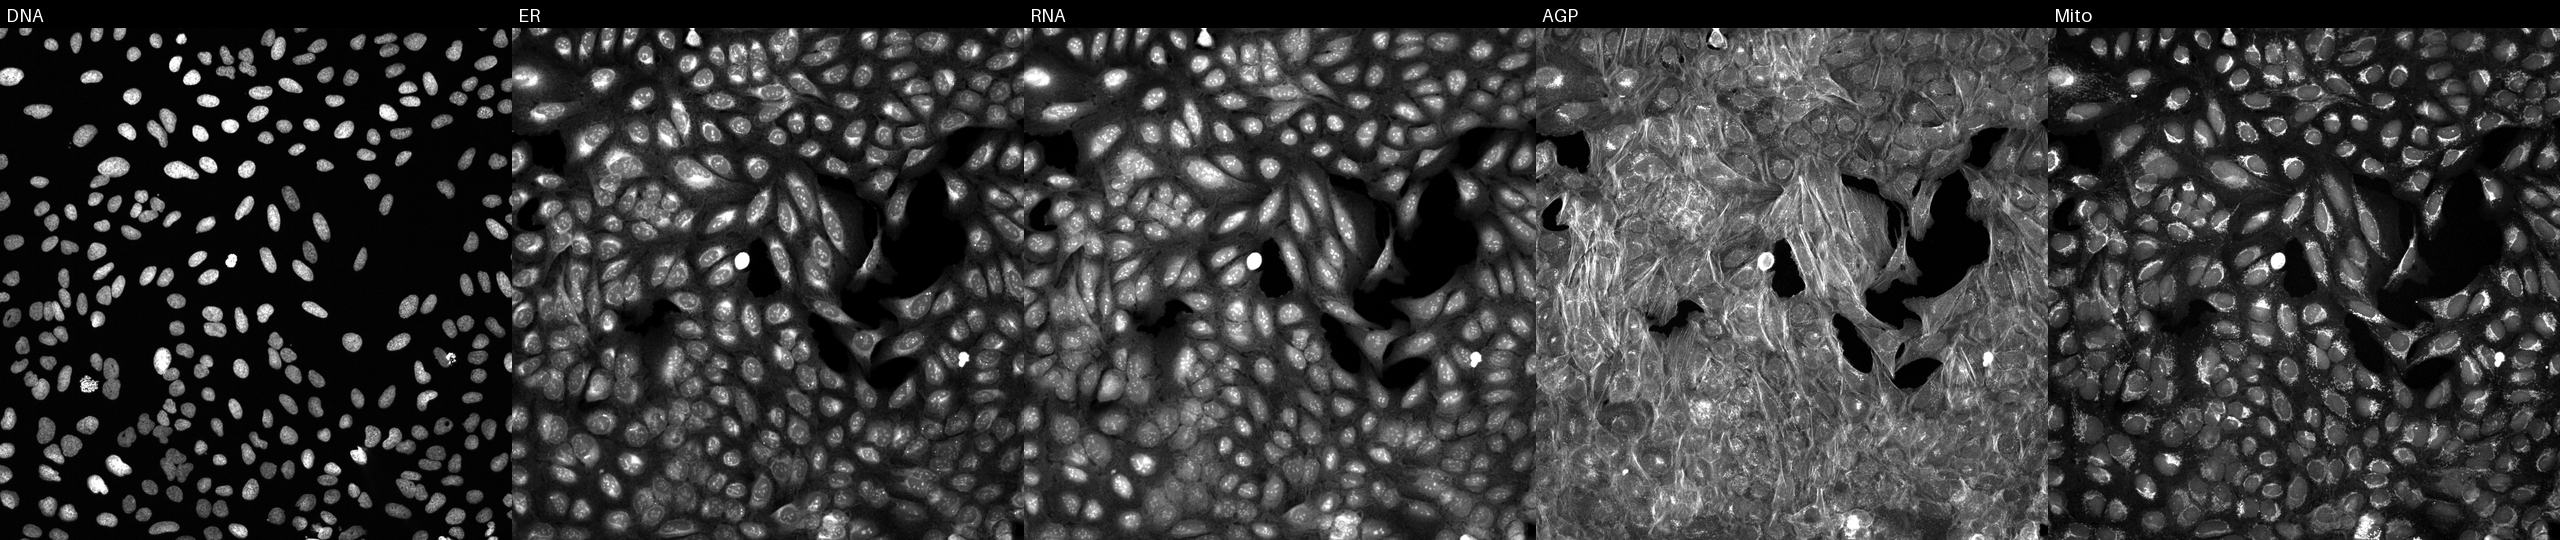
Five-channel Cell Painting image of U2OS cells treated with a small-molecule compound. From left to right: DNA, ER, RNA, AGP, and Mito.